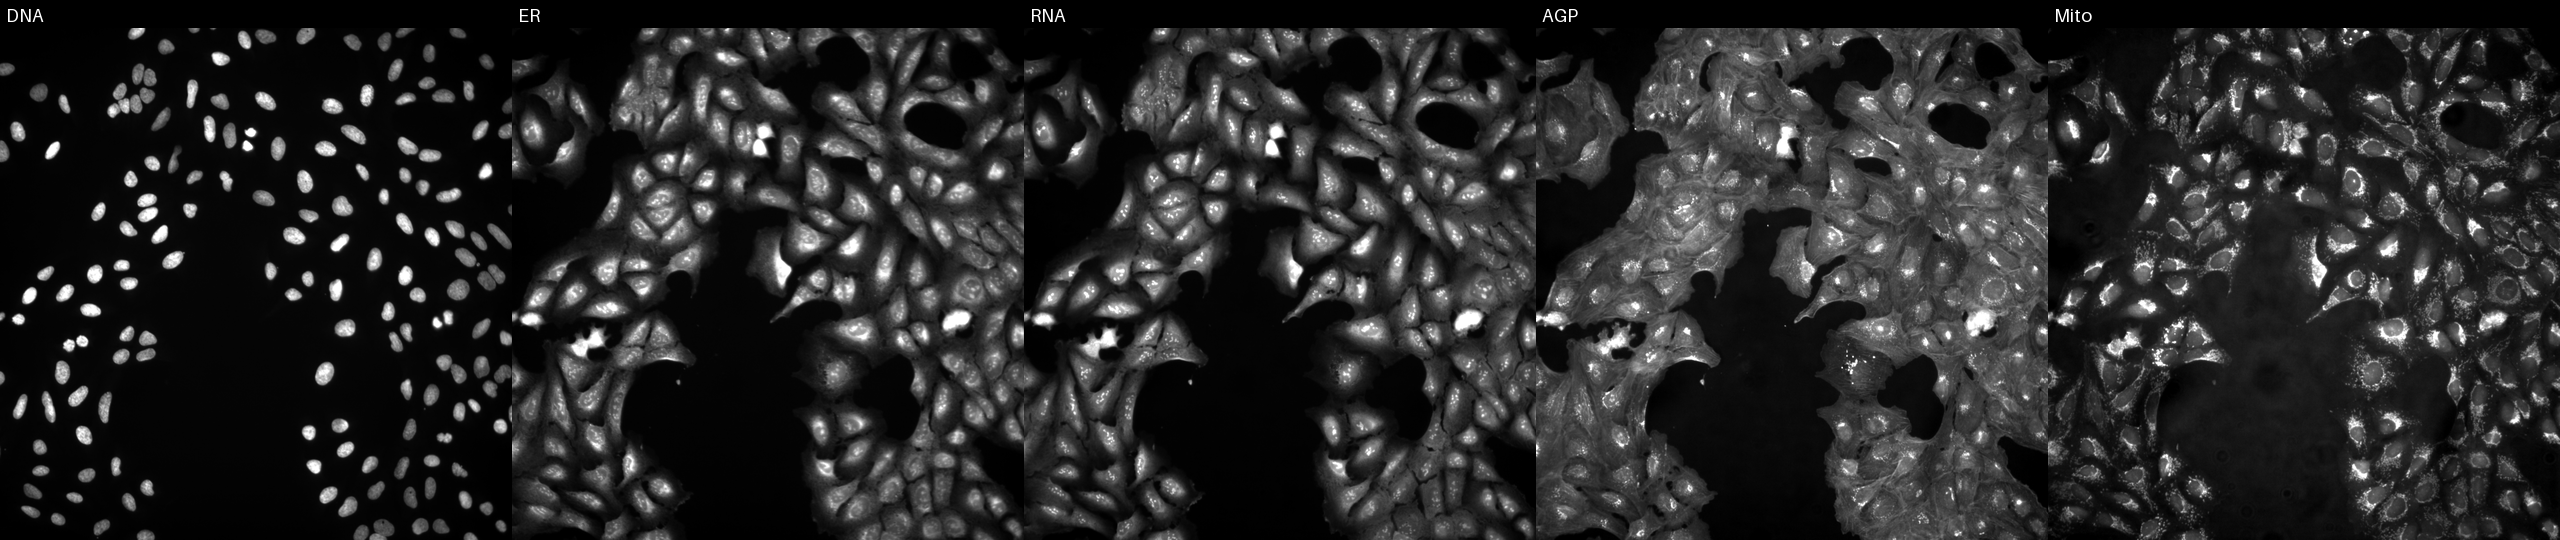
This image strip shows the five Cell Painting channels for a single field of U2OS cells in an empty control well (no perturbation). From left to right: DNA, ER, RNA, AGP, and Mito. Source 4, plate BR00123946, well H24.